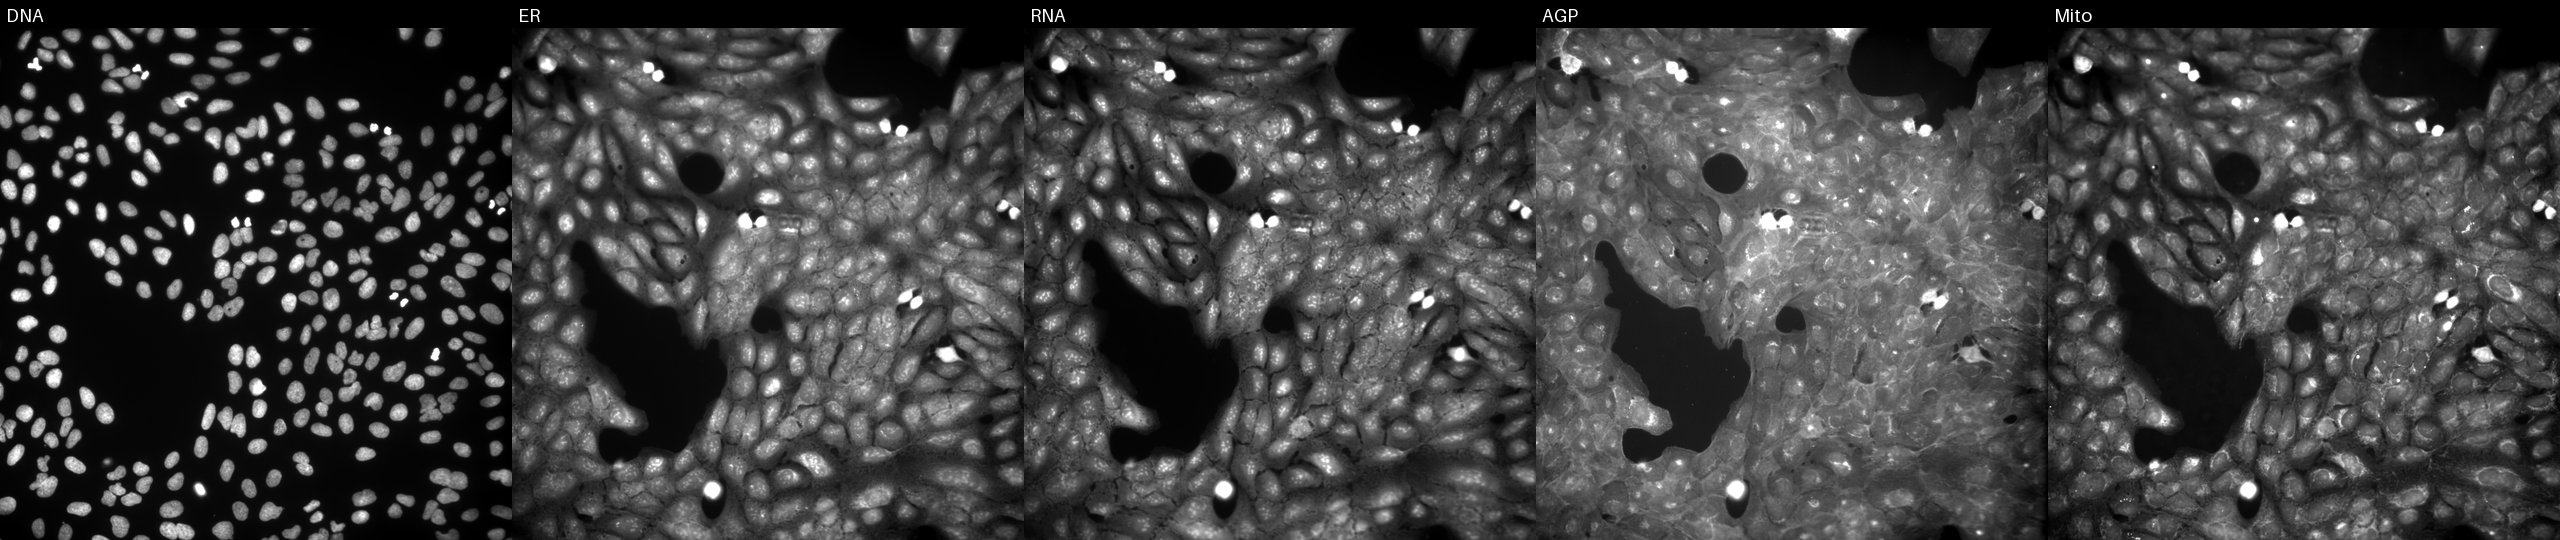
High-content fluorescence microscopy (Cell Painting). Cell line: U2OS. Perturbation: perturbed with a small-molecule compound (InChIKey ILNIQQWSOUILEJ-UHFFFAOYSA-N). Panels show, left to right, DNA, ER, RNA, AGP, and Mito.